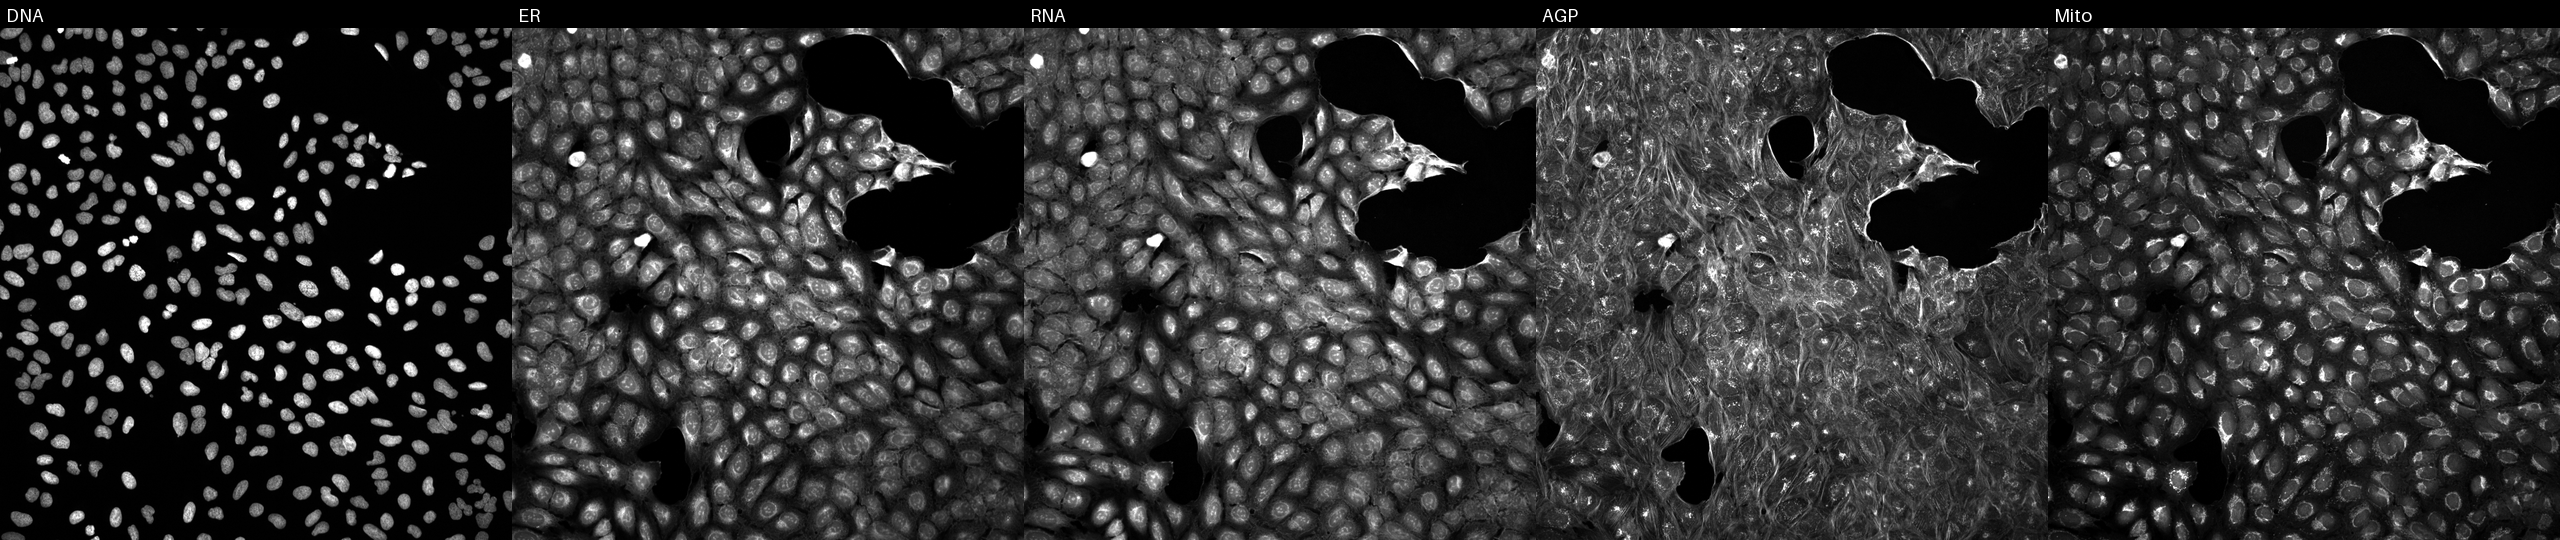
High-content fluorescence microscopy (Cell Painting). Cell line: U2OS. Perturbation: perturbed with a small-molecule compound (InChIKey ZYGHJZDHTFUPRJ-UHFFFAOYSA-N) (JUMP id JCP2022_116437). Panels show, left to right, DNA (nuclei); ER (endoplasmic reticulum); RNA (nucleoli and cytoplasmic RNA); AGP (actin cytoskeleton, Golgi, and plasma membrane); Mito (mitochondria).